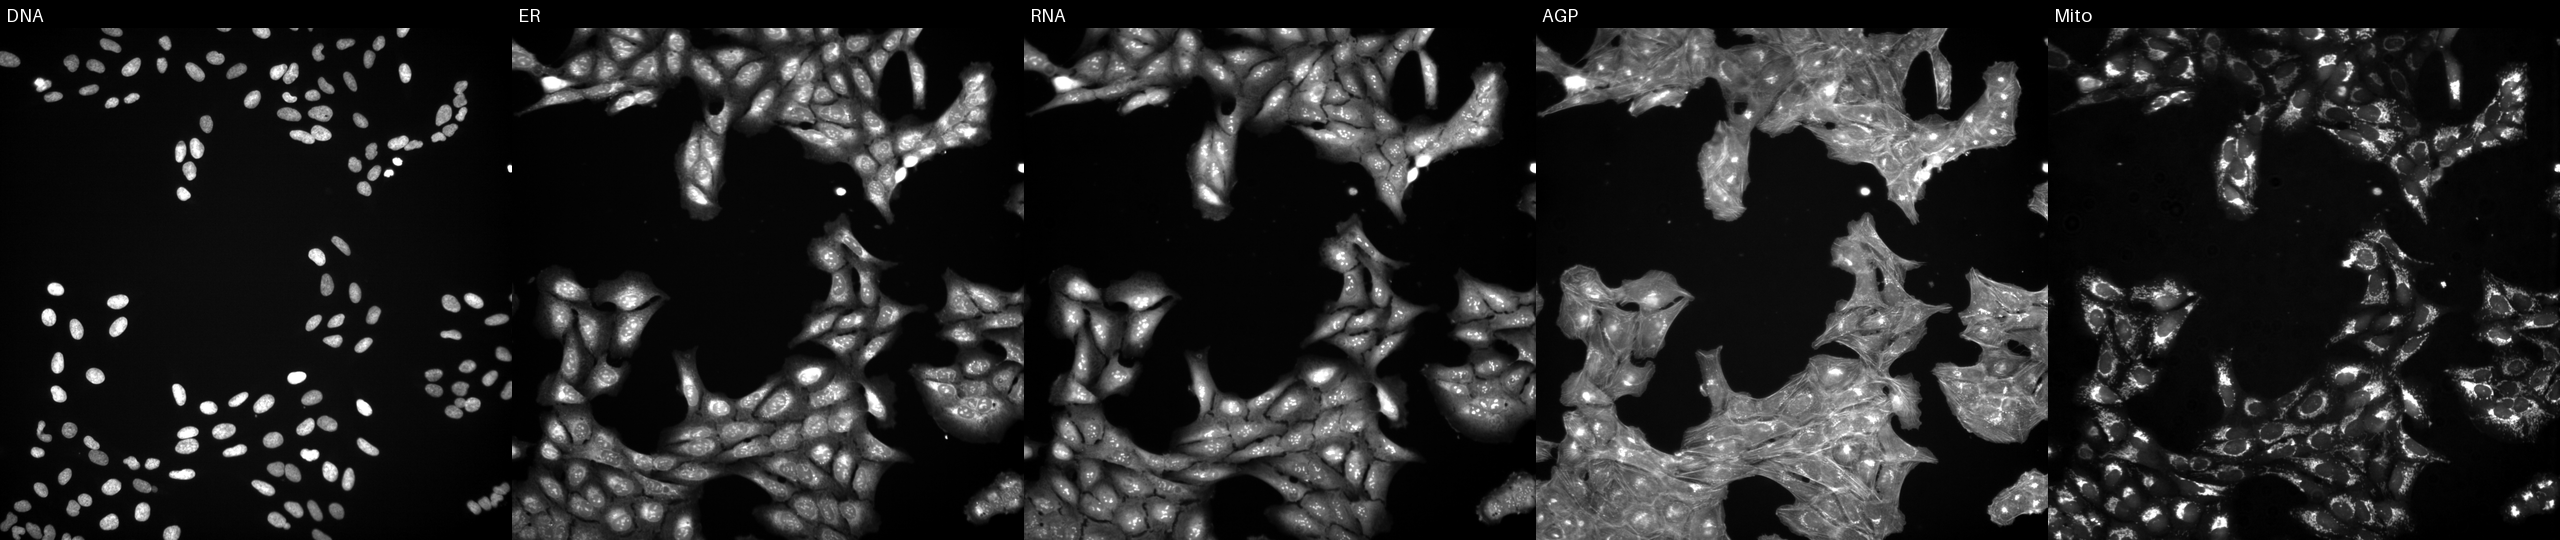
JUMP Cell Painting — TARGET2 plate. U2OS cells treated with a small-molecule compound (JUMP id JCP2022_017914). From left to right: Hoechst 33342, concanavalin A, SYTO 14, phalloidin and WGA, MitoTracker.